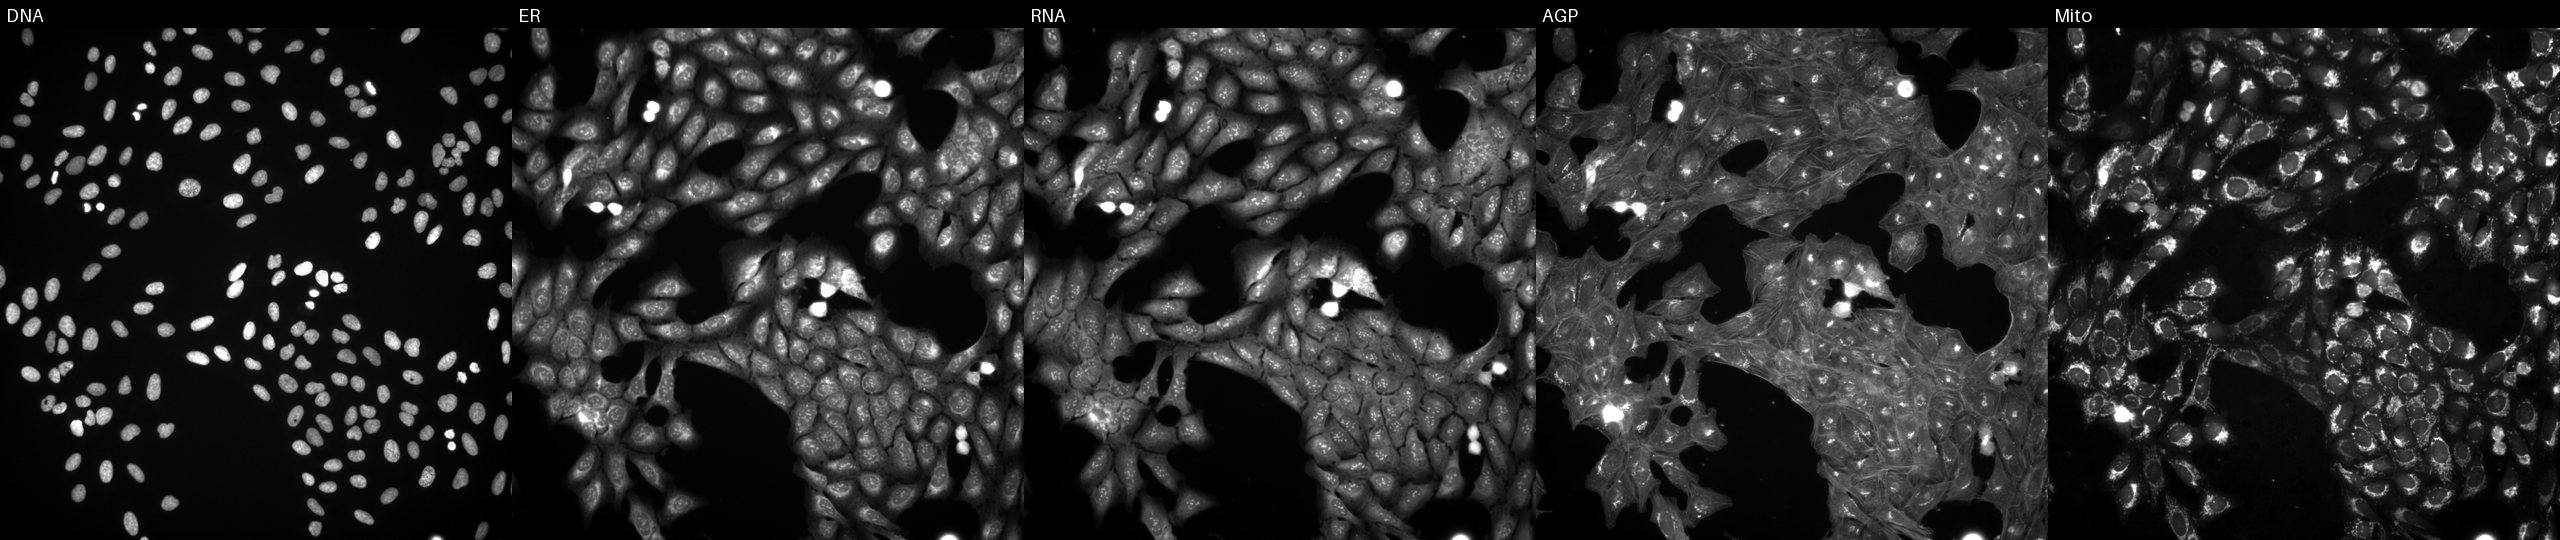
U2OS cells, Cell Painting assay, treated with a small-molecule compound (InChIKey LXANPKRCLVQAOG-UHFFFAOYSA-N). Panels show, left to right, DNA, ER, RNA, AGP, and Mito. Each panel is percentile-stretched 16-bit fluorescence. Source 3, plate JCPQC052, well N18.